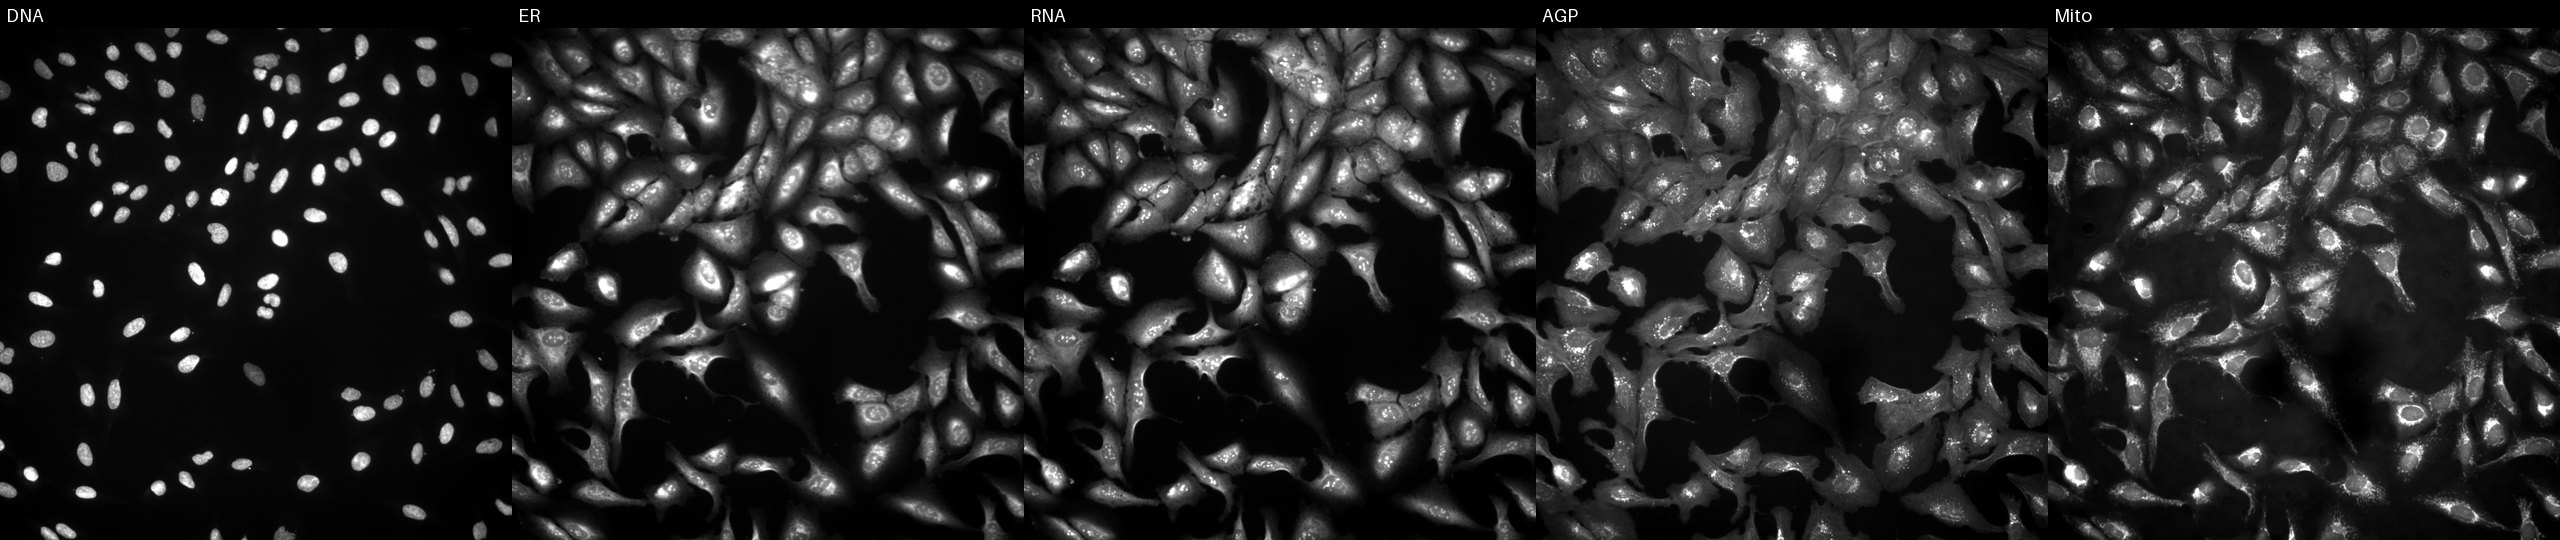
High-content fluorescence microscopy (Cell Painting). Cell line: U2OS. Perturbation: transduced with an ORF construct for WDFY2. Channels (left→right): Hoechst 33342, concanavalin A, SYTO 14, phalloidin and WGA, MitoTracker. Source 4, plate BR00124790, well F15.